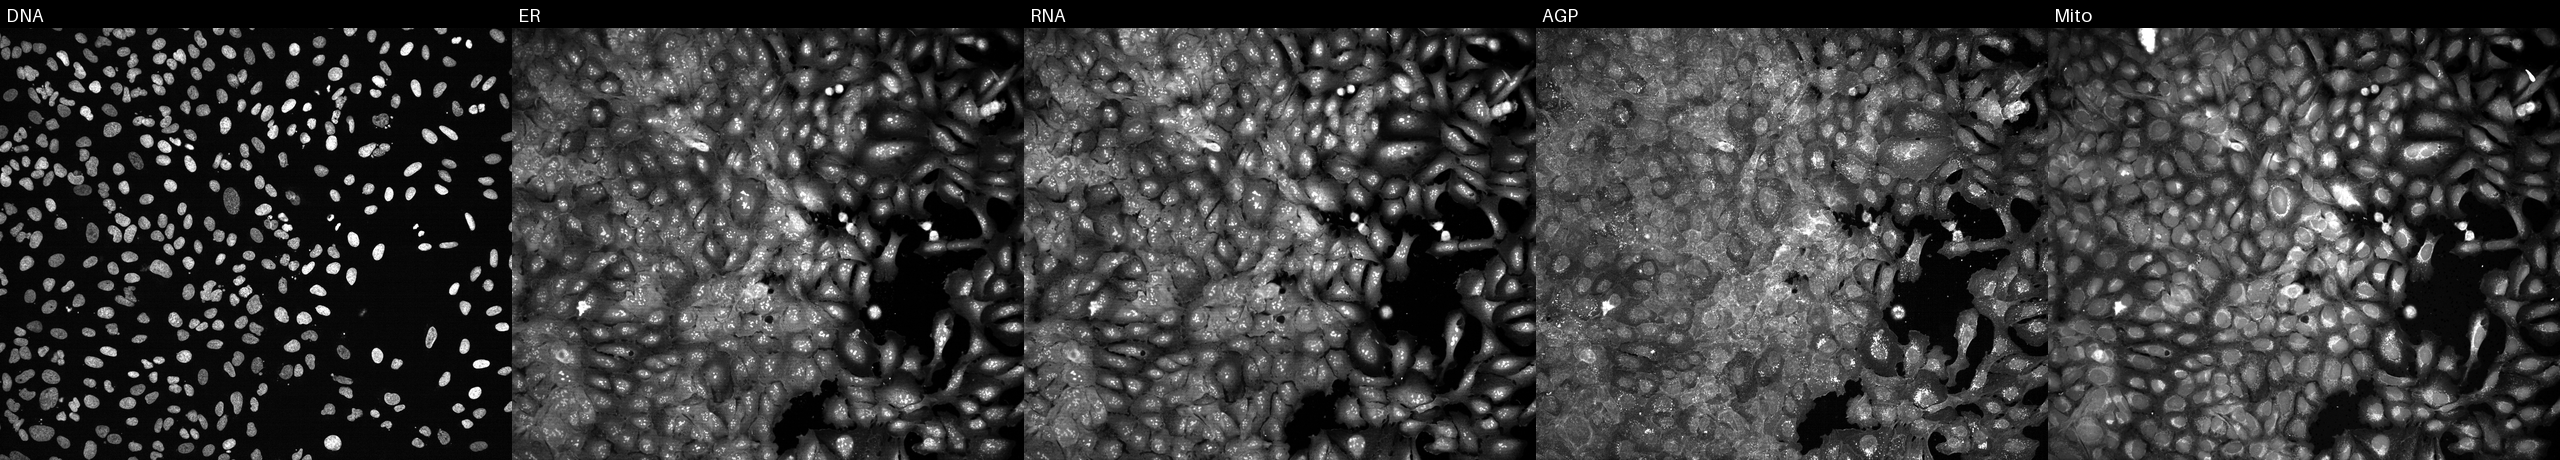
From left to right: DNA (nuclei); ER (endoplasmic reticulum); RNA (nucleoli and cytoplasmic RNA); AGP (actin cytoskeleton, Golgi, and plasma membrane); Mito (mitochondria). U2OS osteosarcoma cells CRISPR-edited to disrupt IBSP (JUMP id JCP2022_803310). Cell Painting assay, JUMP-CP dataset. Source 13, plate CP-CC9-R1-02, well J03.